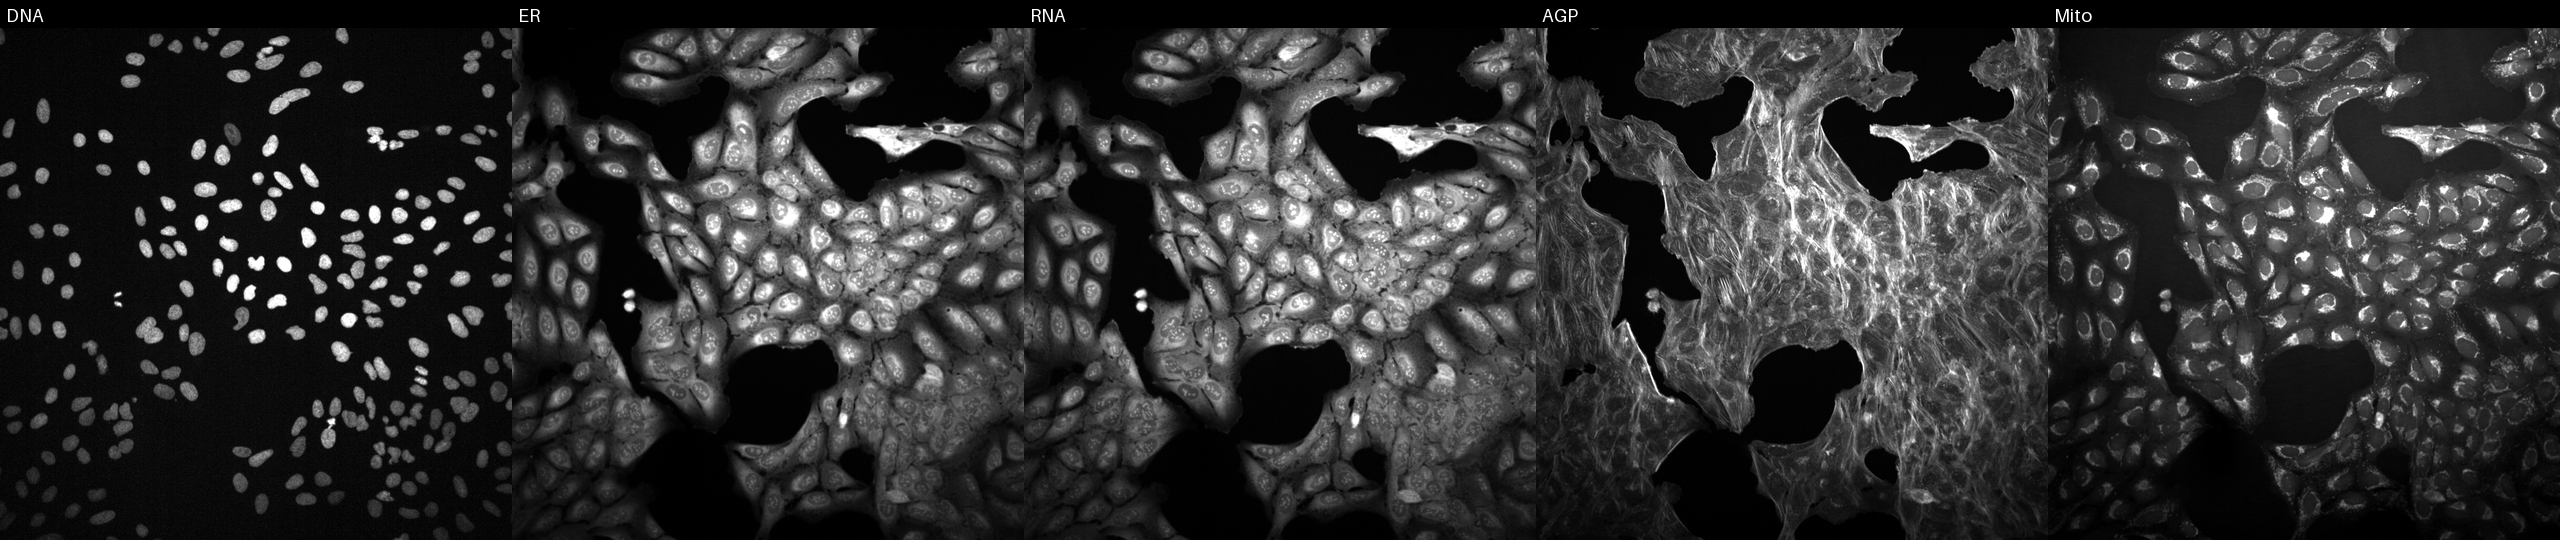
U2OS cells, Cell Painting assay, perturbed with a small-molecule compound (InChIKey QVZCXCJXTMIDME-UHFFFAOYSA-N). The five panels, left to right, show Hoechst 33342, concanavalin A, SYTO 14, phalloidin and WGA, MitoTracker. Each panel is percentile-stretched 16-bit fluorescence. Source 2, plate 1053597936, well L14.